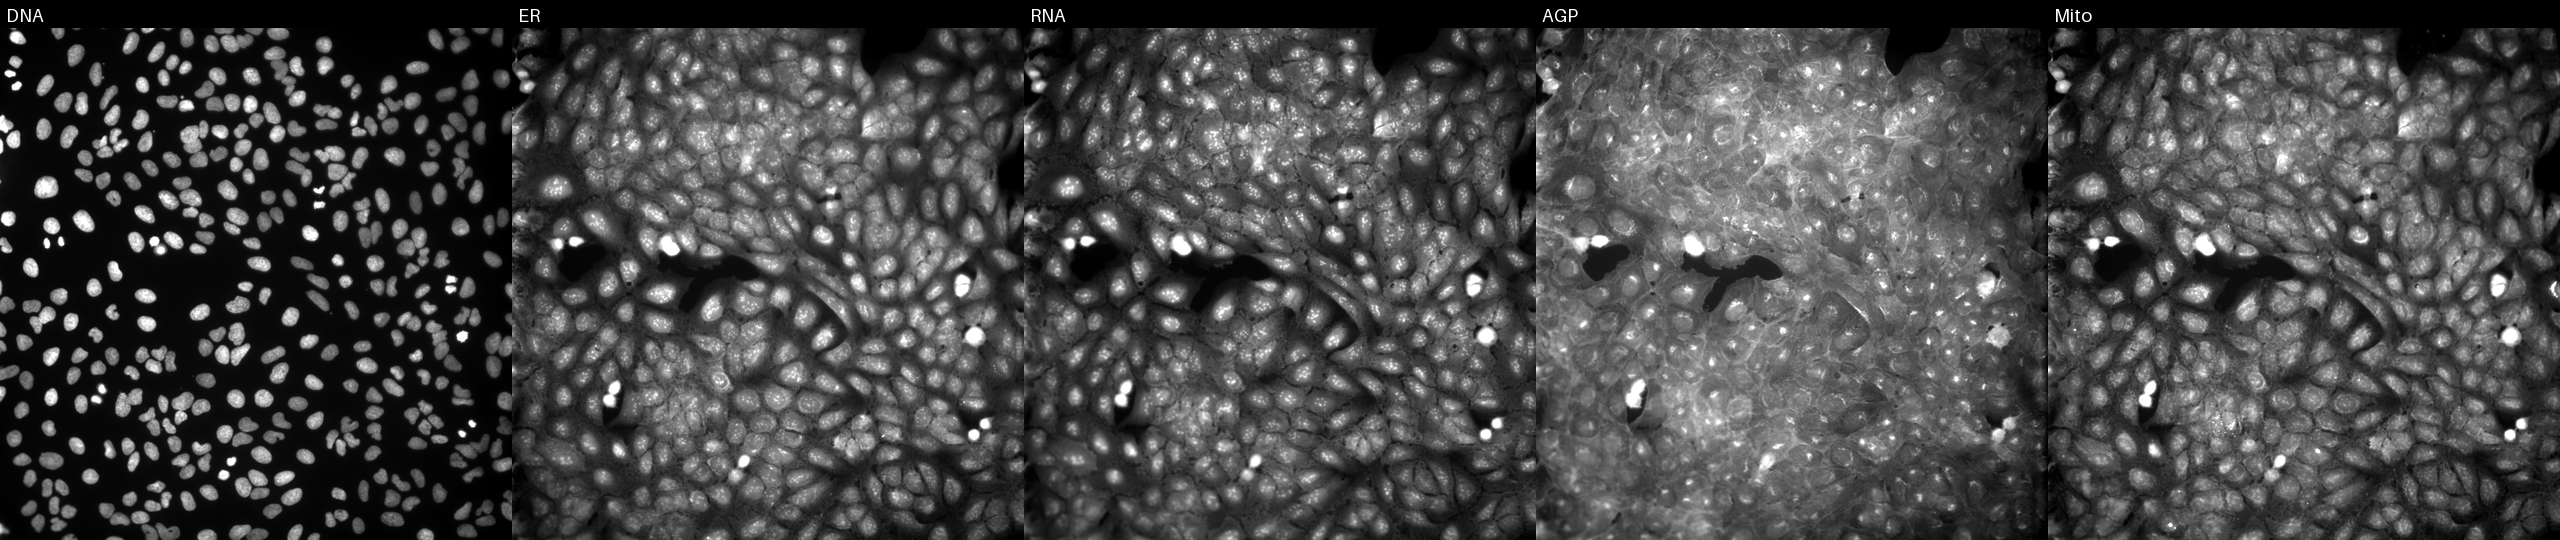
The five panels, left to right, show Hoechst 33342, concanavalin A, SYTO 14, phalloidin and WGA, MitoTracker. U2OS osteosarcoma cells treated with a small-molecule compound (InChIKey VDUHPBPDDRUJRO-UHFFFAOYSA-N). Cell Painting assay, JUMP-CP dataset. Source 9, plate GR00003382, well V17.